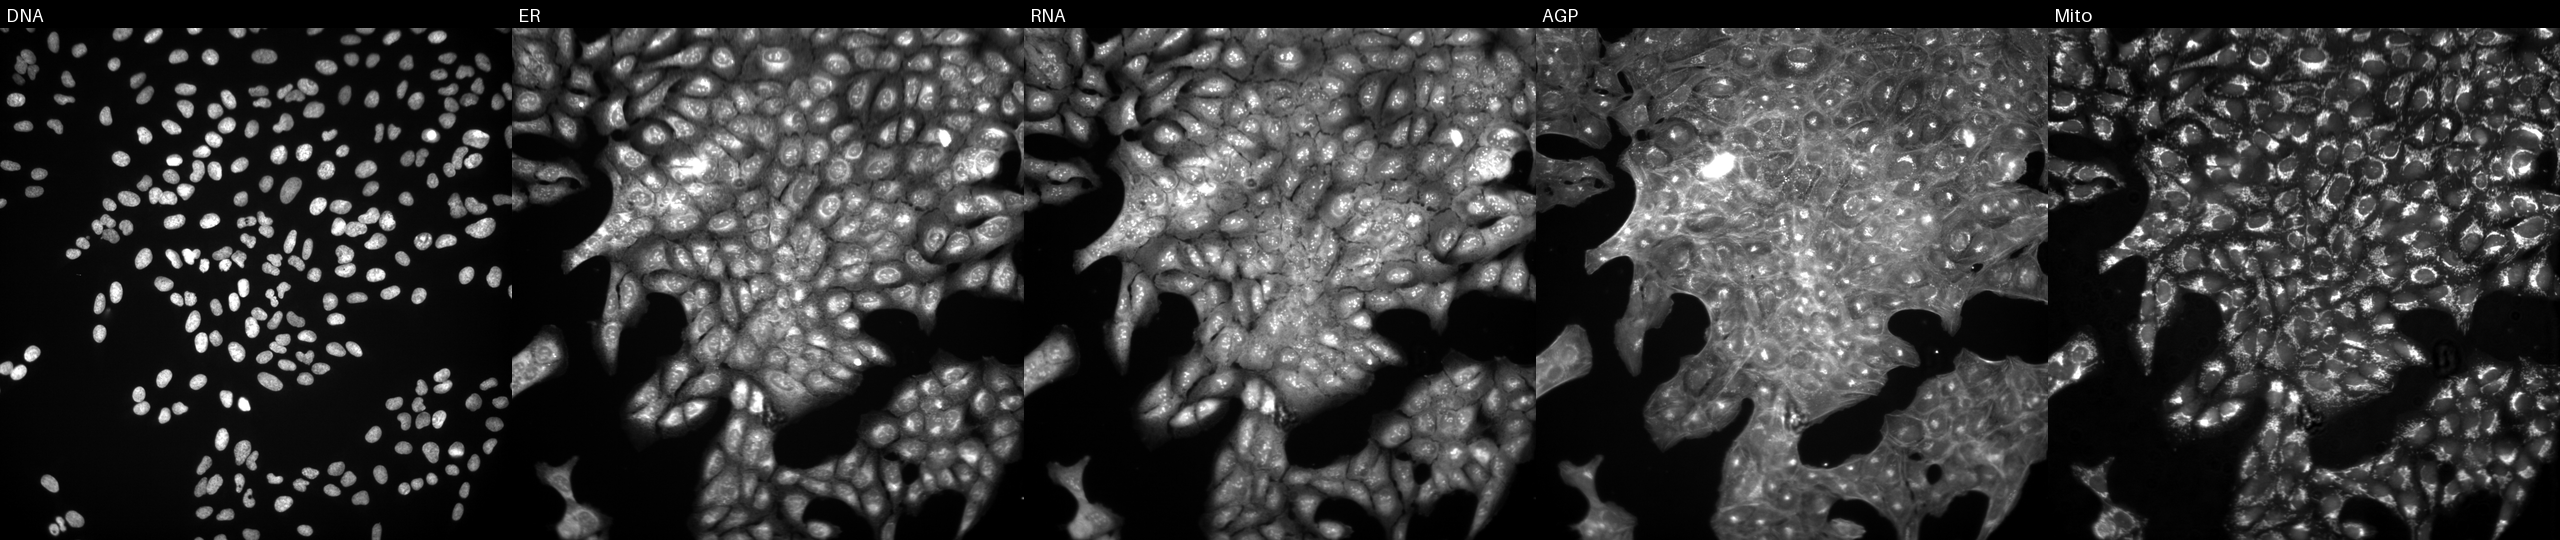
The five panels, left to right, show DNA, ER, RNA, AGP, and Mito. U2OS osteosarcoma cells perturbed with a small-molecule compound (InChIKey PLHTVUFOHHOCSF-UHFFFAOYSA-N) [SMILES: CN1CCN(c2ccc([N+](=O)[O-])c(-n3nc(-c4ccccc4)c4ccccc4c3=O)c2)CC1] (JUMP id JCP2022_069362). Cell Painting assay, JUMP-CP dataset. Source 3, plate BR5867a3, well A15.